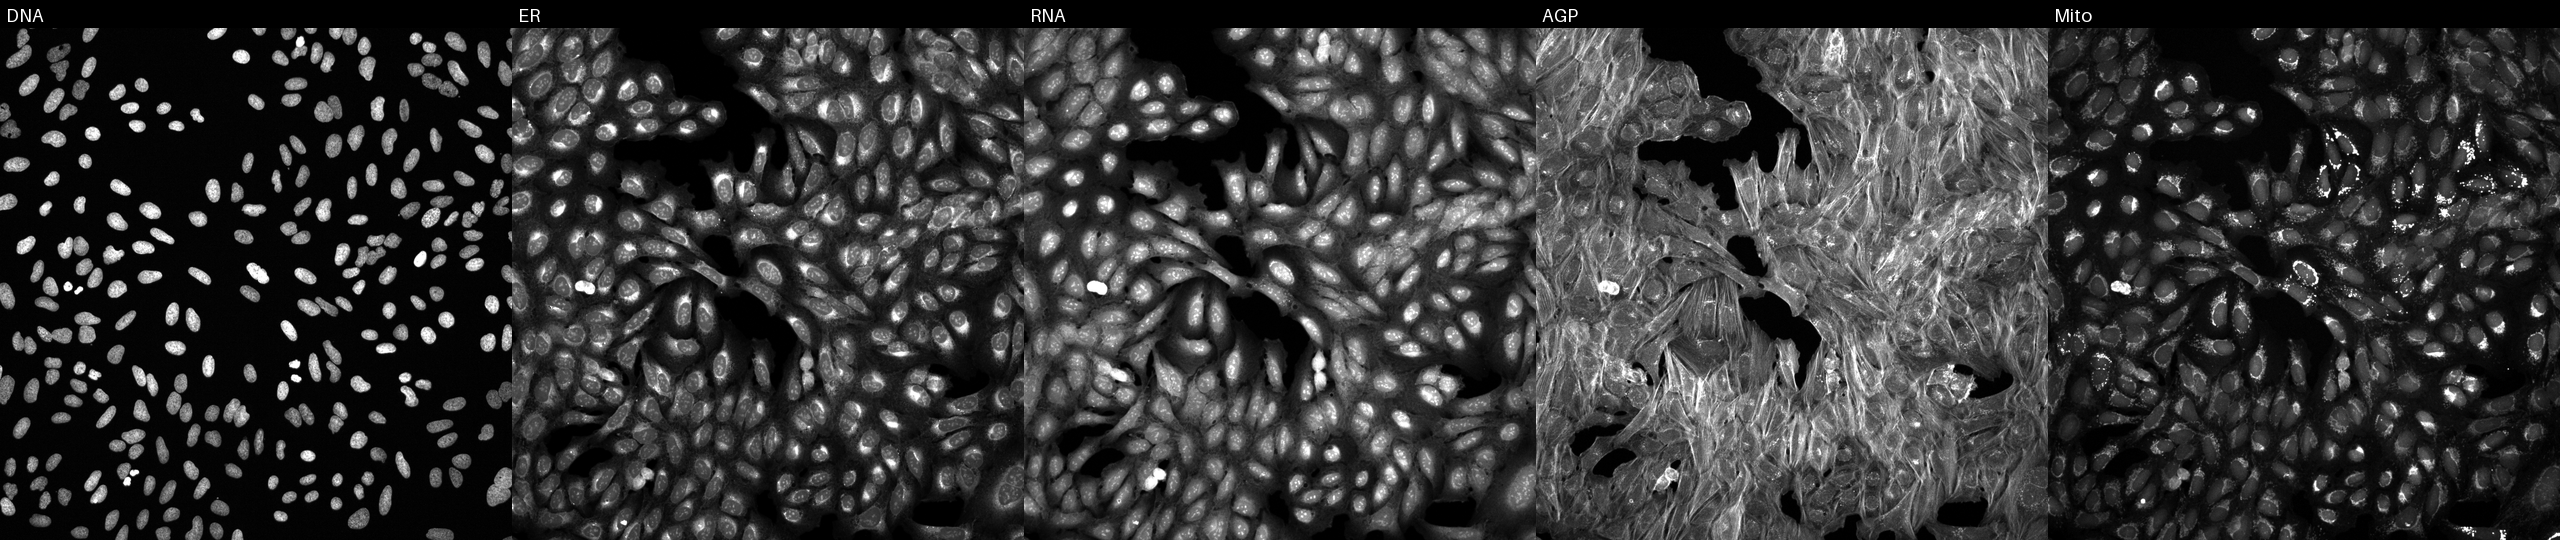
This image strip shows the five Cell Painting channels for a single field of U2OS cells exposed to a small-molecule compound (InChIKey BGVLELSCIHASRV-UHFFFAOYSA-N). The five panels, left to right, show DNA, ER, RNA, AGP, and Mito.